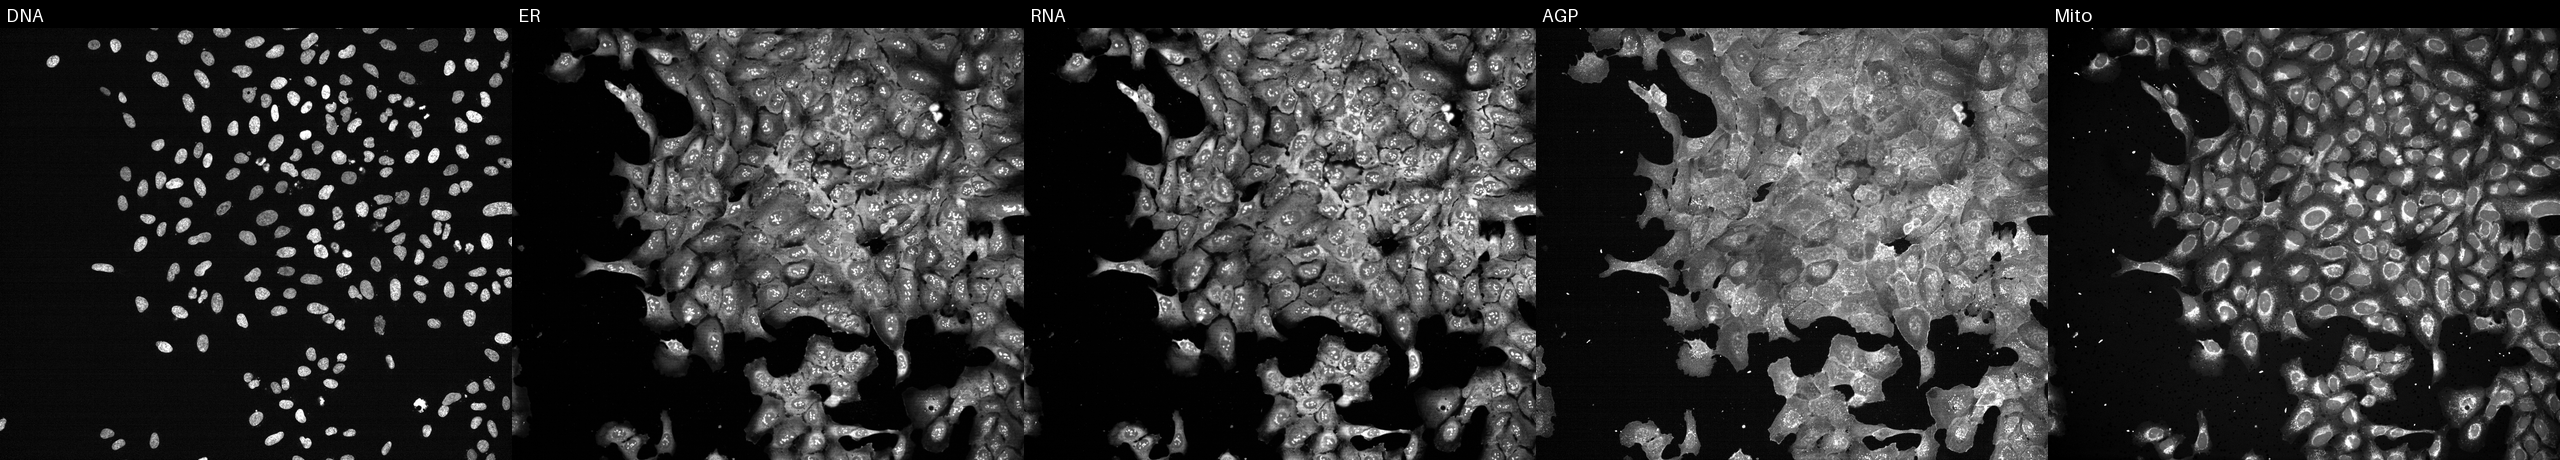
Channels (left→right): DNA (nuclei); ER (endoplasmic reticulum); RNA (nucleoli and cytoplasmic RNA); AGP (actin cytoskeleton, Golgi, and plasma membrane); Mito (mitochondria). U2OS osteosarcoma cells with AHCY knocked out by CRISPR (JUMP id JCP2022_800327). Cell Painting assay, JUMP-CP dataset. Source 13, plate CP-CC9-R5-01, well C11.